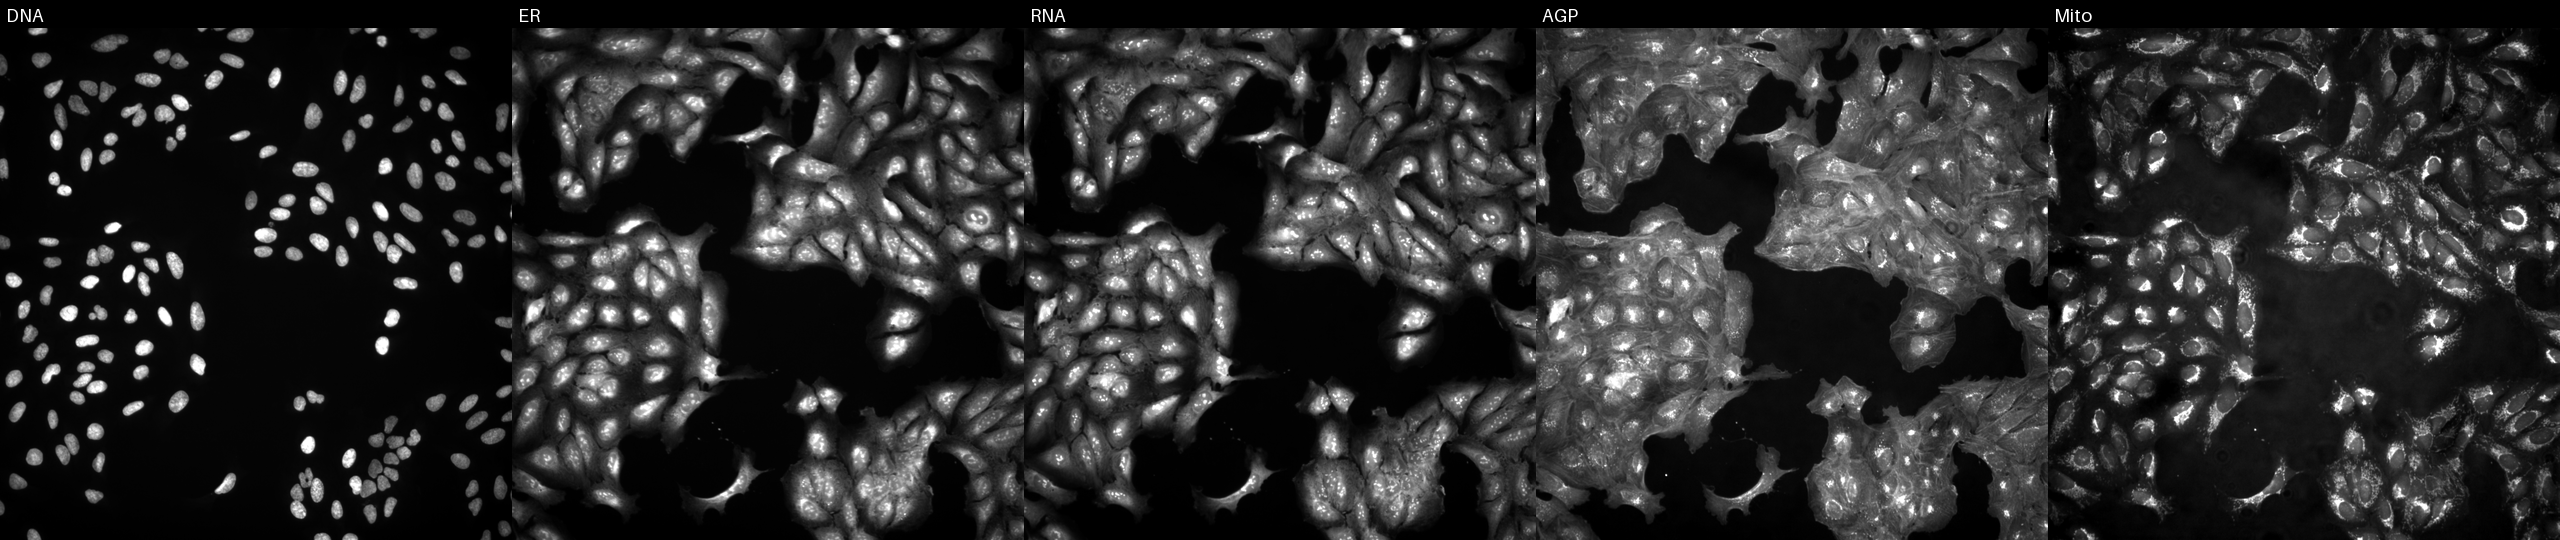
This image strip shows the five Cell Painting channels for a single field of U2OS cells untreated (empty-well control). Panels show, left to right, DNA (nuclei); ER (endoplasmic reticulum); RNA (nucleoli and cytoplasmic RNA); AGP (actin cytoskeleton, Golgi, and plasma membrane); Mito (mitochondria). Source 4, plate BR00123946, well C08.